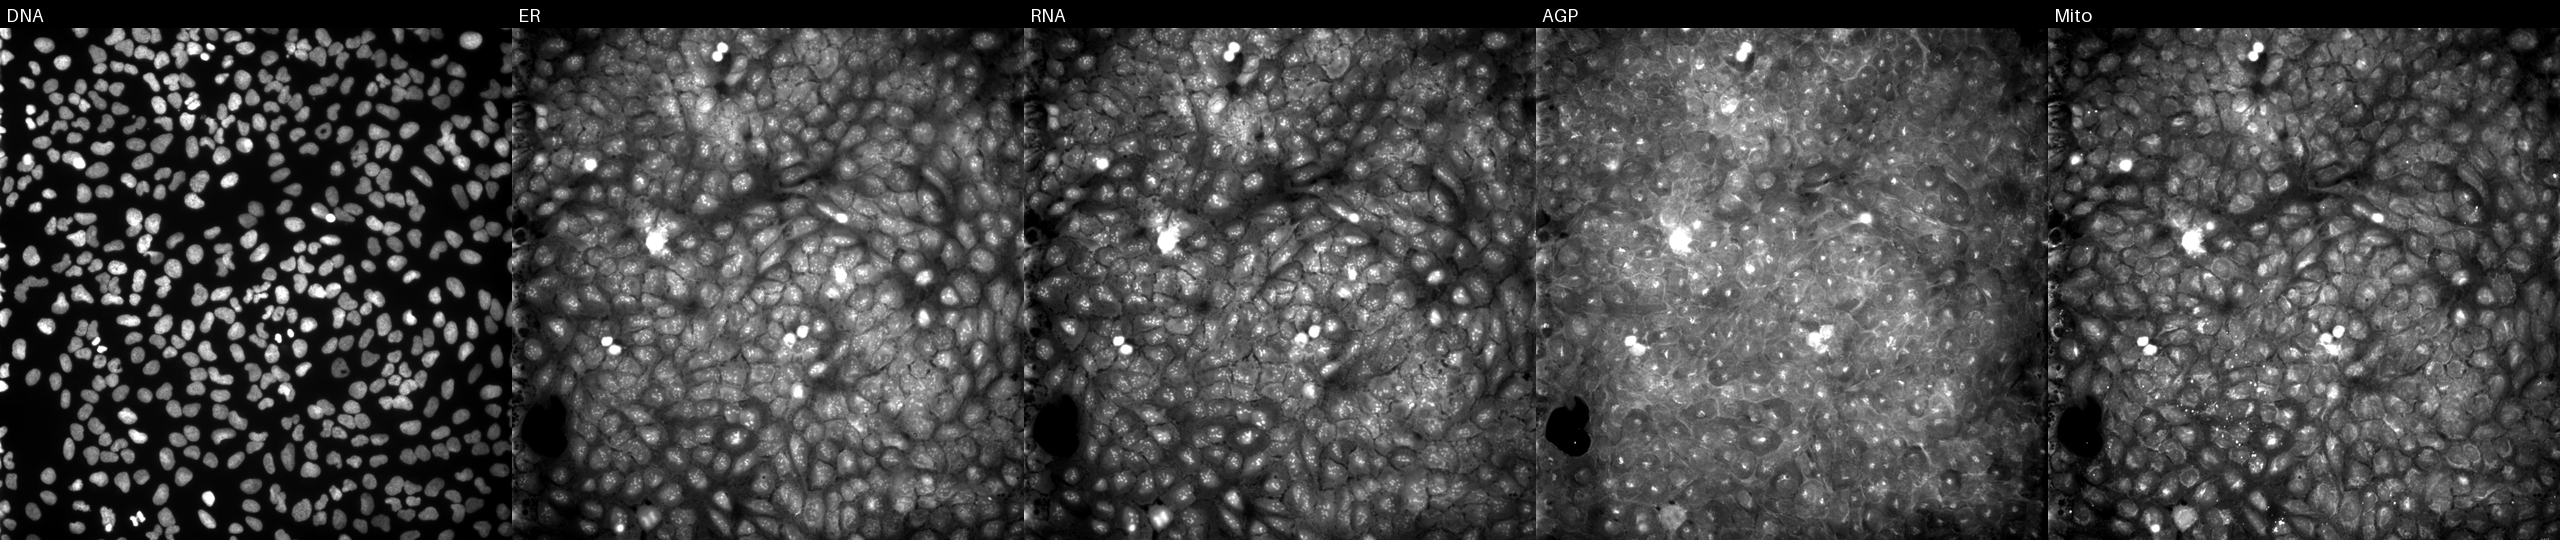
U2OS cells, Cell Painting assay, perturbed with a small-molecule compound (InChIKey OPNJLVQSNITTMX-UHFFFAOYSA-N) [SMILES: O=C(Nc1ccccc1)c1cccc(S(=O)(=O)Oc2ccc([N+](=O)[O-])cc2)c1] (JUMP id JCP2022_065309). Channels (left→right): DNA, ER, RNA, AGP, and Mito. Each panel is percentile-stretched 16-bit fluorescence.